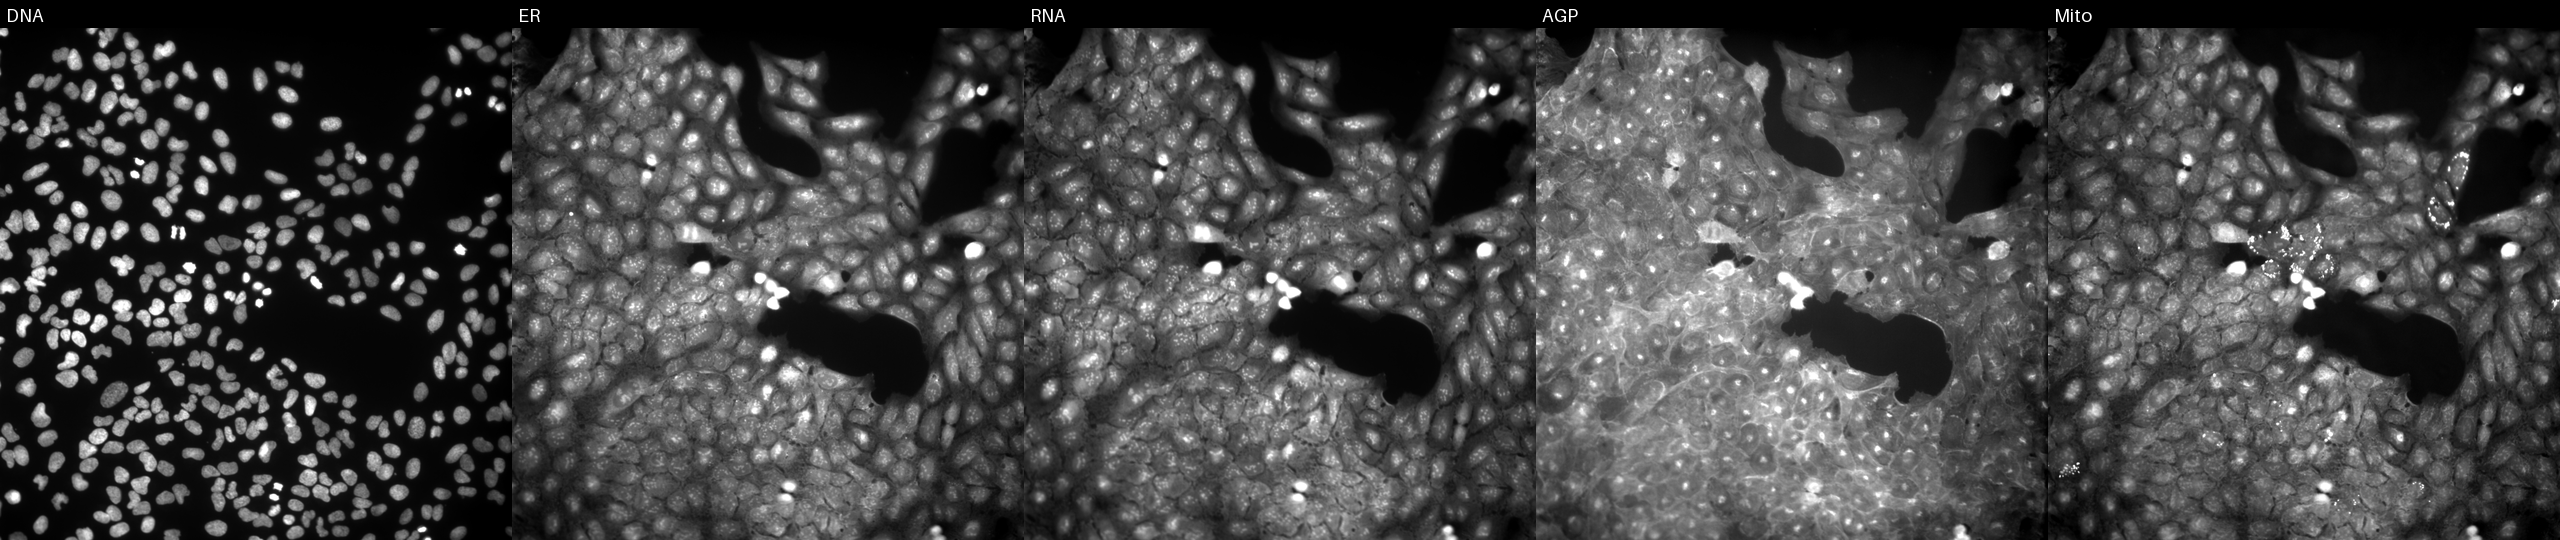
Panels show, left to right, Hoechst 33342, concanavalin A, SYTO 14, phalloidin and WGA, MitoTracker. U2OS osteosarcoma cells treated with a small-molecule compound (InChIKey ZBPVDPCMUWPXBQ-UHFFFAOYSA-N) (JUMP id JCP2022_112295). Cell Painting assay, JUMP-CP dataset. Source 9, plate GR00003382, well AD13.